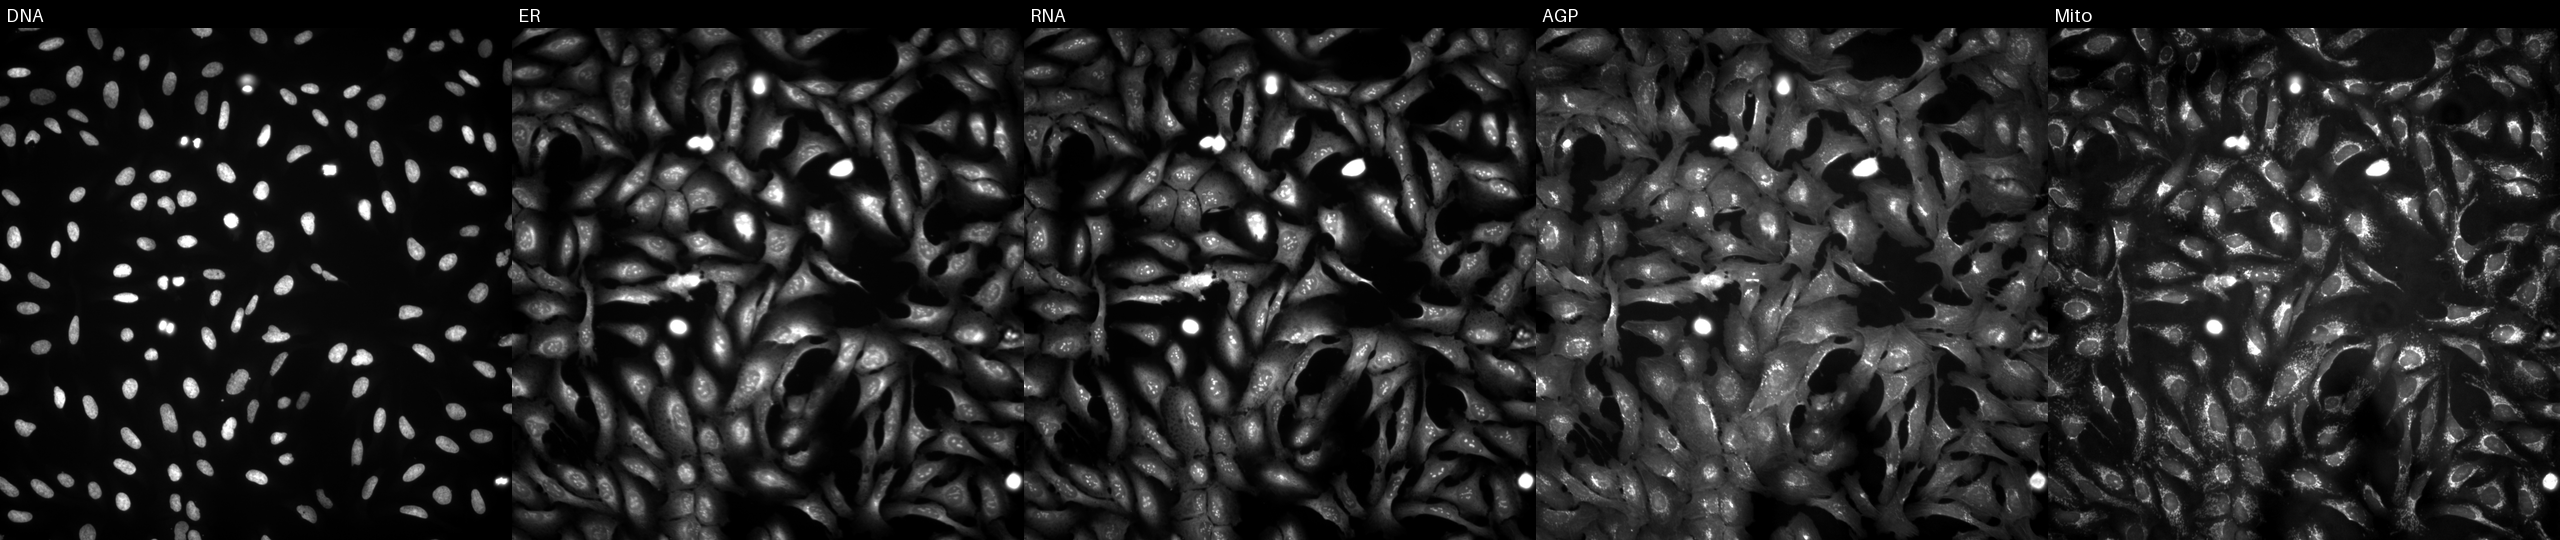
JUMP Cell Painting — ORF plate. U2OS cells transduced with an ORF construct for BCAN (JUMP id JCP2022_908223). Channels (left→right): Hoechst 33342, concanavalin A, SYTO 14, phalloidin and WGA, MitoTracker. Source 4, plate BR00121543, well I11.